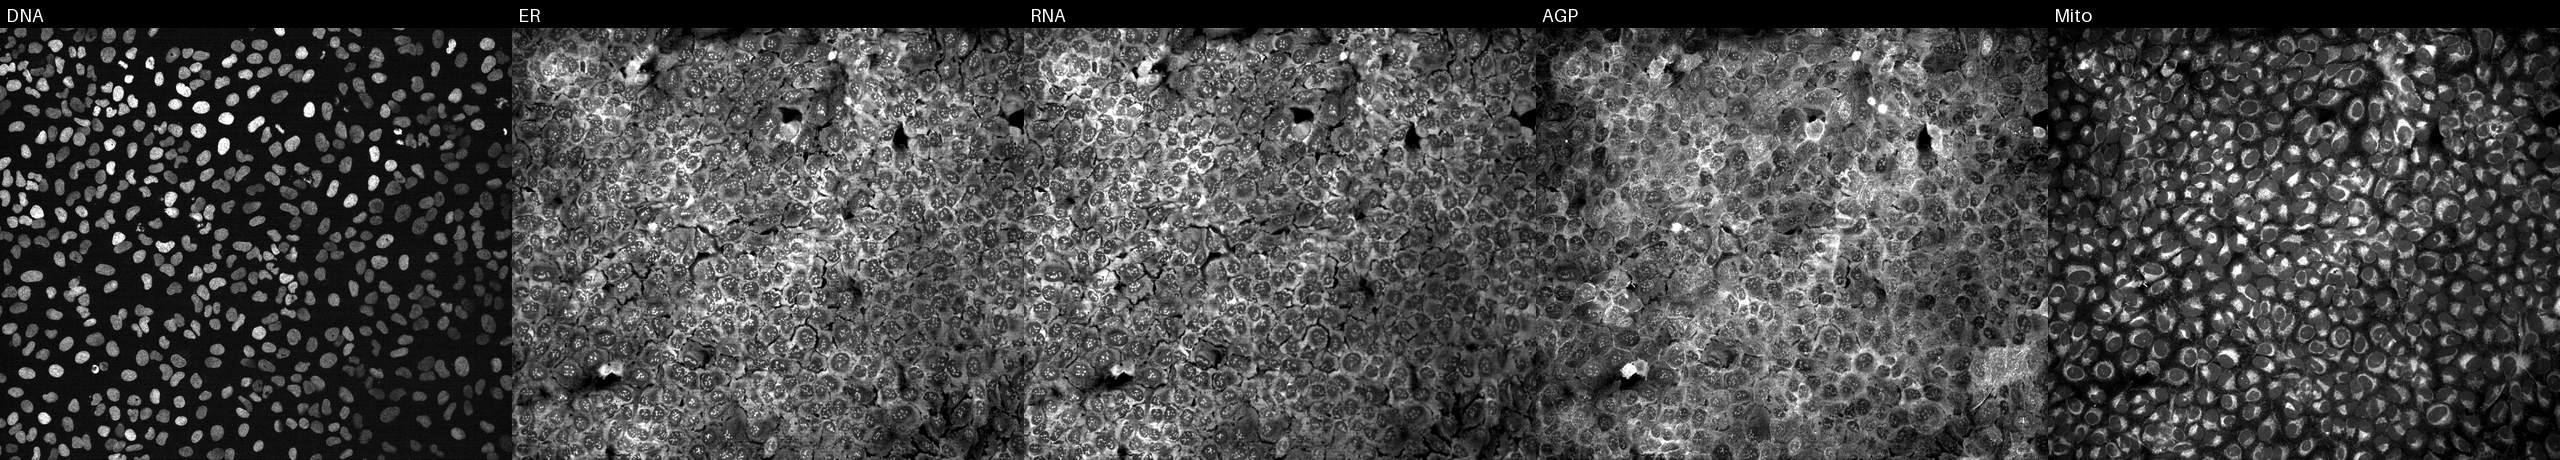
U2OS cells, Cell Painting assay, with TH knocked out by CRISPR (JUMP id JCP2022_807067). From left to right: DNA (nuclei); ER (endoplasmic reticulum); RNA (nucleoli and cytoplasmic RNA); AGP (actin cytoskeleton, Golgi, and plasma membrane); Mito (mitochondria). Each panel is percentile-stretched 16-bit fluorescence. Source 13, plate CP-CC9-R4-03, well J21.